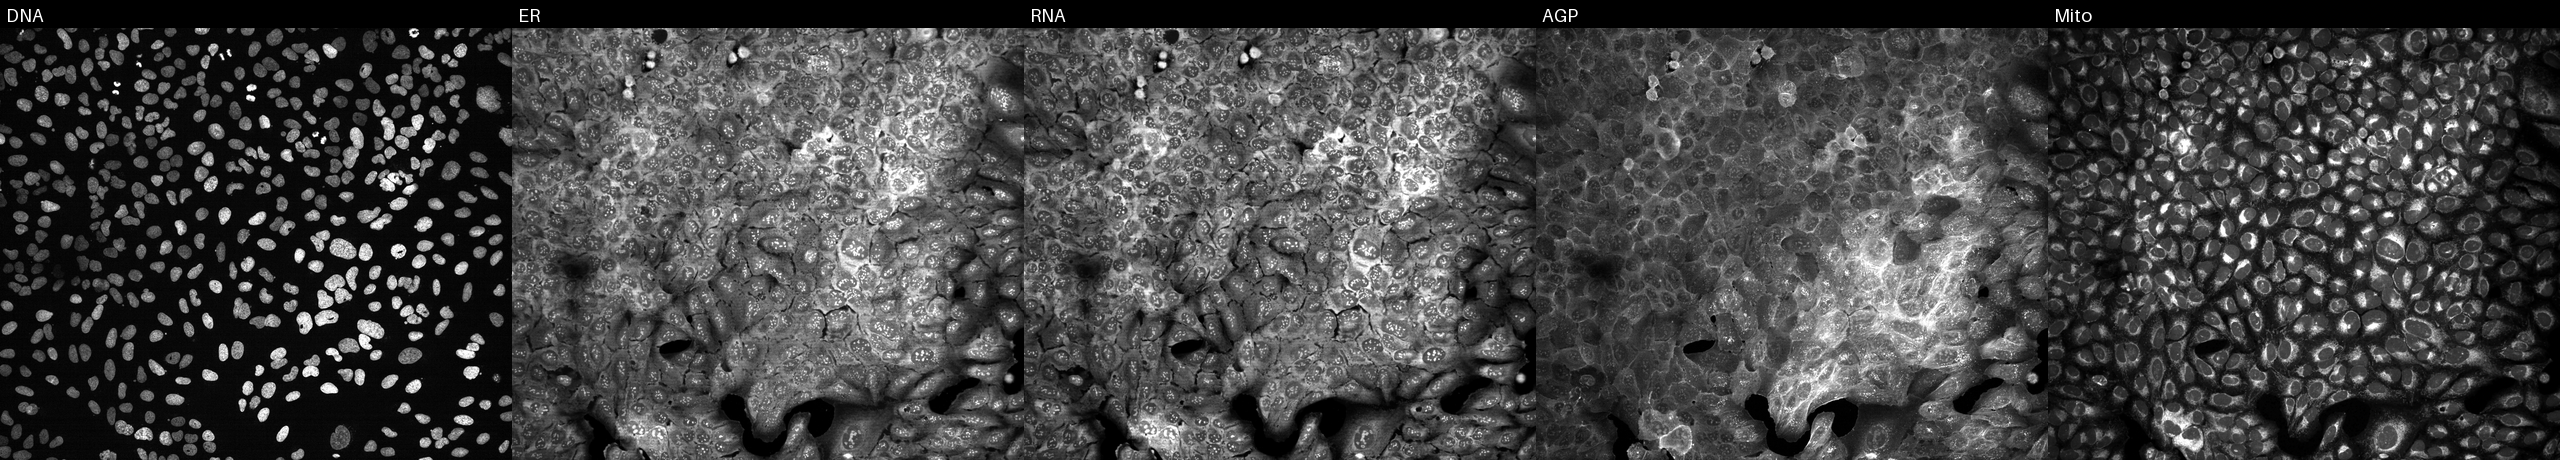
This image strip shows the five Cell Painting channels for a single field of U2OS cells following CRISPR knockout of ASTL (JUMP id JCP2022_800659). From left to right: DNA, ER, RNA, AGP, and Mito.